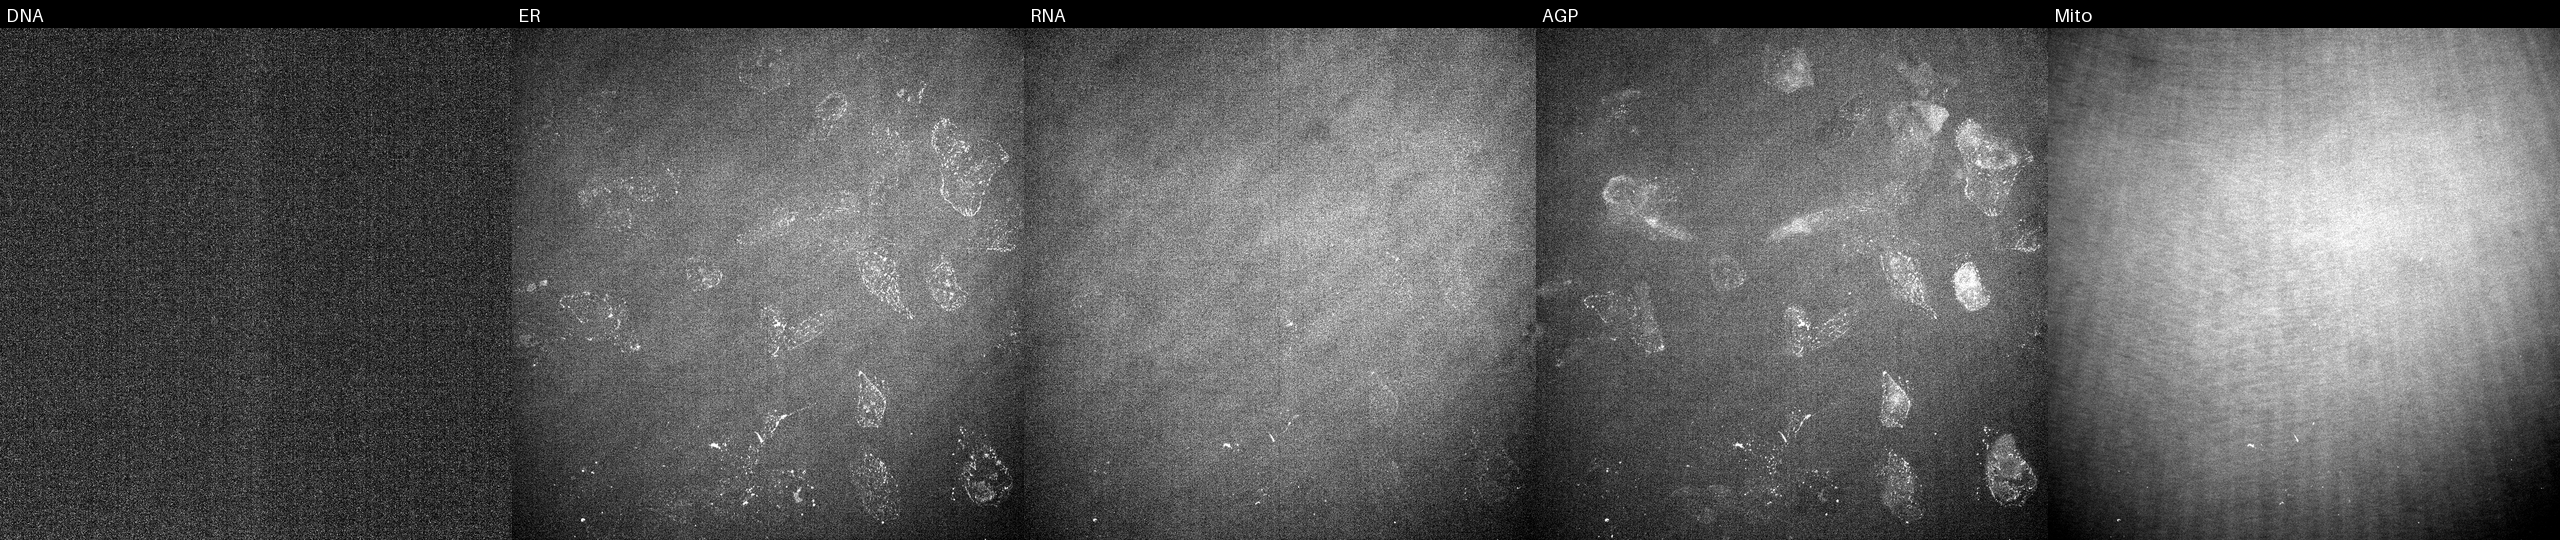
High-content fluorescence microscopy (Cell Painting). Cell line: U2OS. Perturbation: with an unidentified perturbation (not annotated in JUMP metadata). From left to right: Hoechst 33342, concanavalin A, SYTO 14, phalloidin and WGA, MitoTracker. Source 2, plate 1053600674, well H14.